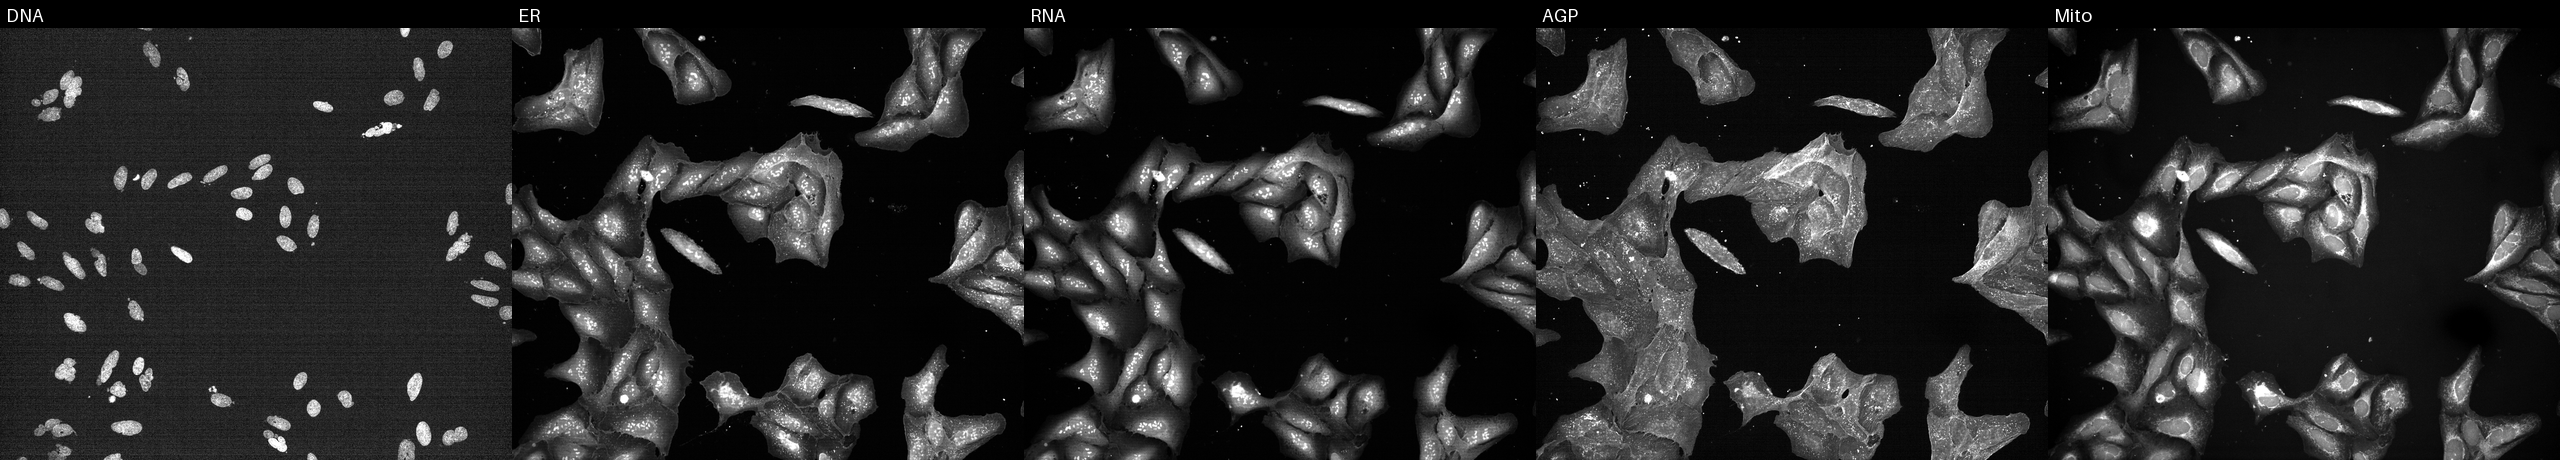
The five panels, left to right, show DNA, ER, RNA, AGP, and Mito. U2OS osteosarcoma cells perturbed with a small-molecule compound (InChIKey KRBSMMVJJVHVCB-UHFFFAOYSA-N) (JUMP id JCP2022_046462). Cell Painting assay, JUMP-CP dataset.